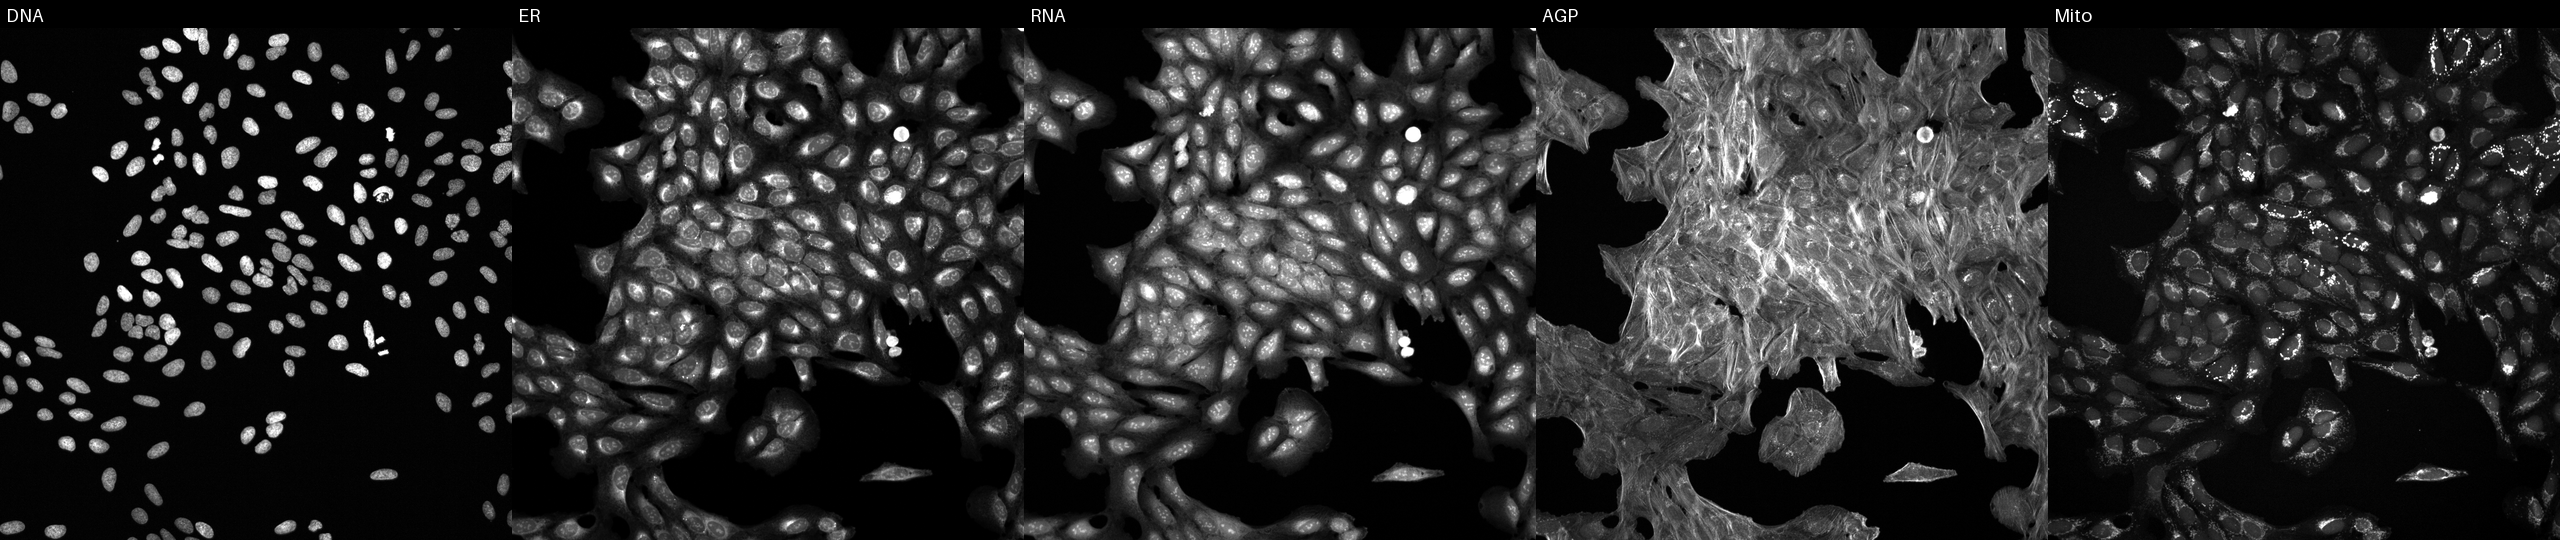
Panels show, left to right, DNA (nuclei); ER (endoplasmic reticulum); RNA (nucleoli and cytoplasmic RNA); AGP (actin cytoskeleton, Golgi, and plasma membrane); Mito (mitochondria). U2OS osteosarcoma cells treated with DMSO vehicle only (negative control) (JUMP id JCP2022_033924). Cell Painting assay, JUMP-CP dataset. Source 6, plate 110000293082, well A23.